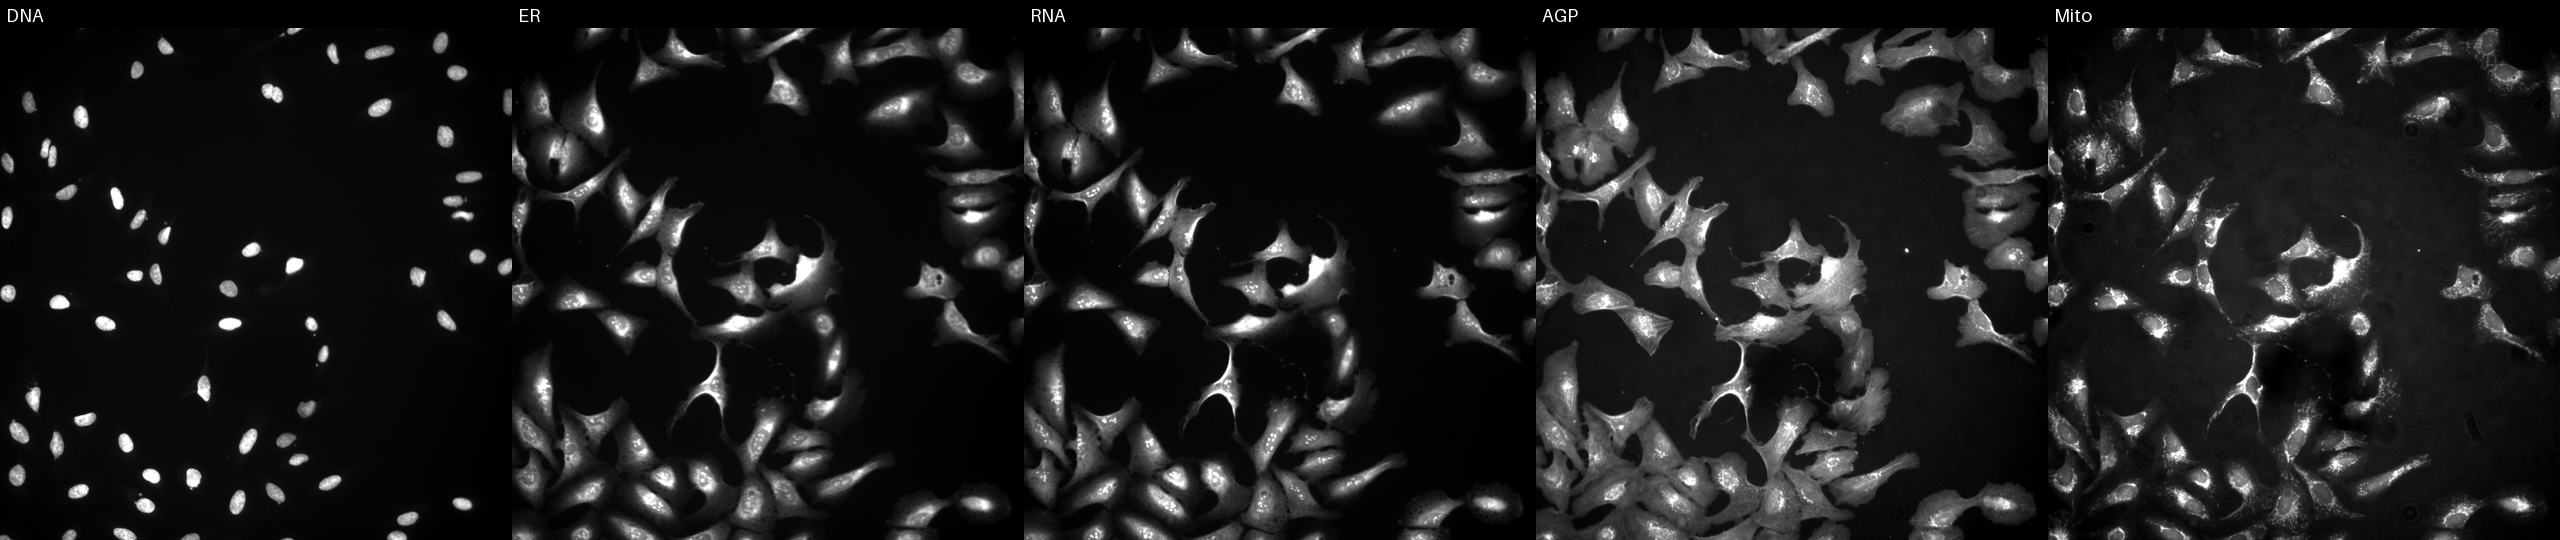
Five-channel Cell Painting image of U2OS cells transduced with an ORF construct for PPIG (JUMP id JCP2022_910596). The five panels, left to right, show DNA (nuclei); ER (endoplasmic reticulum); RNA (nucleoli and cytoplasmic RNA); AGP (actin cytoskeleton, Golgi, and plasma membrane); Mito (mitochondria).